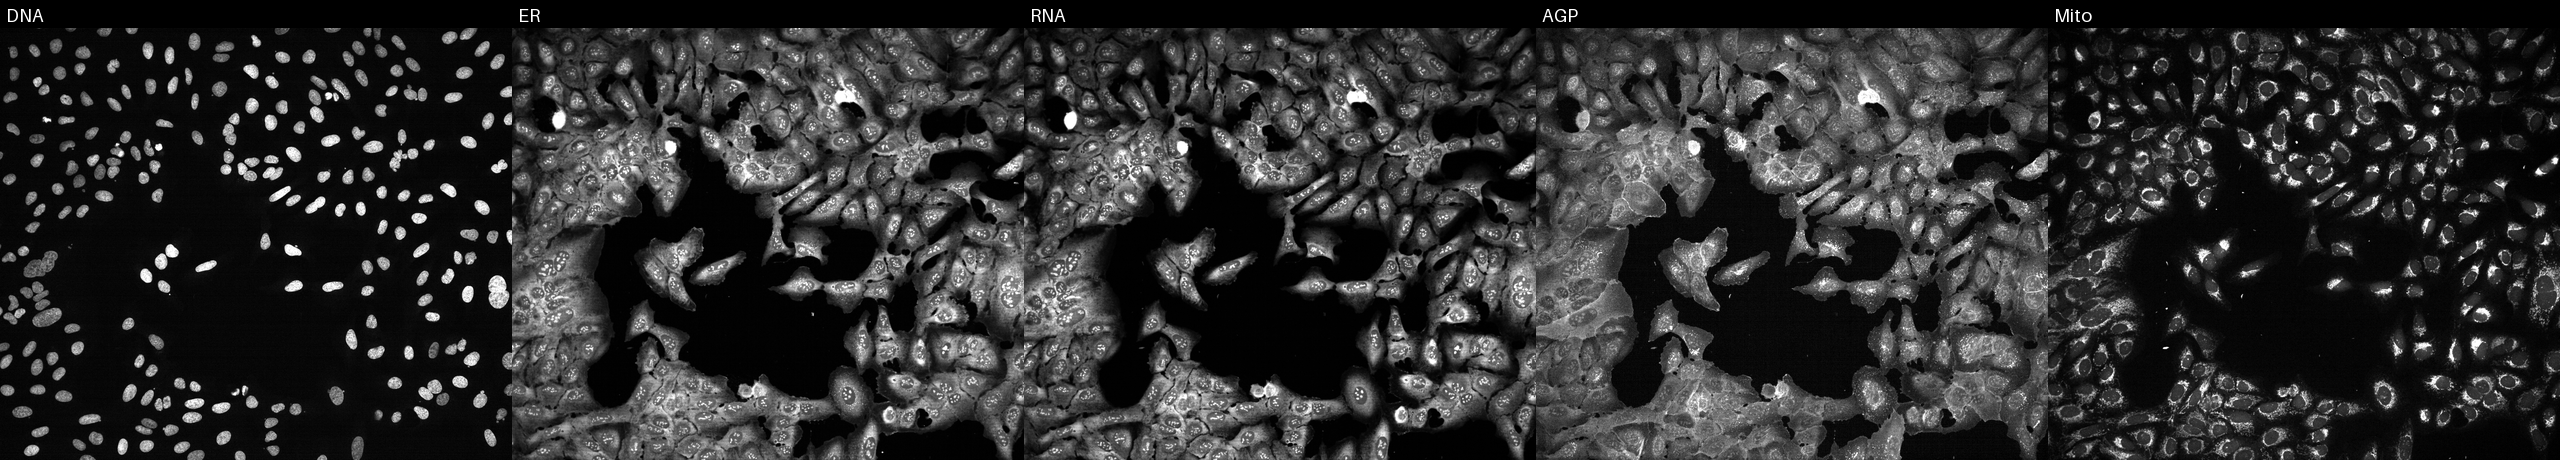
High-content fluorescence microscopy (Cell Painting). Cell line: U2OS. Perturbation: CRISPR-edited to disrupt ADH1B. The five panels, left to right, show DNA, ER, RNA, AGP, and Mito. Source 13, plate CP-CC9-R3-01, well M11.